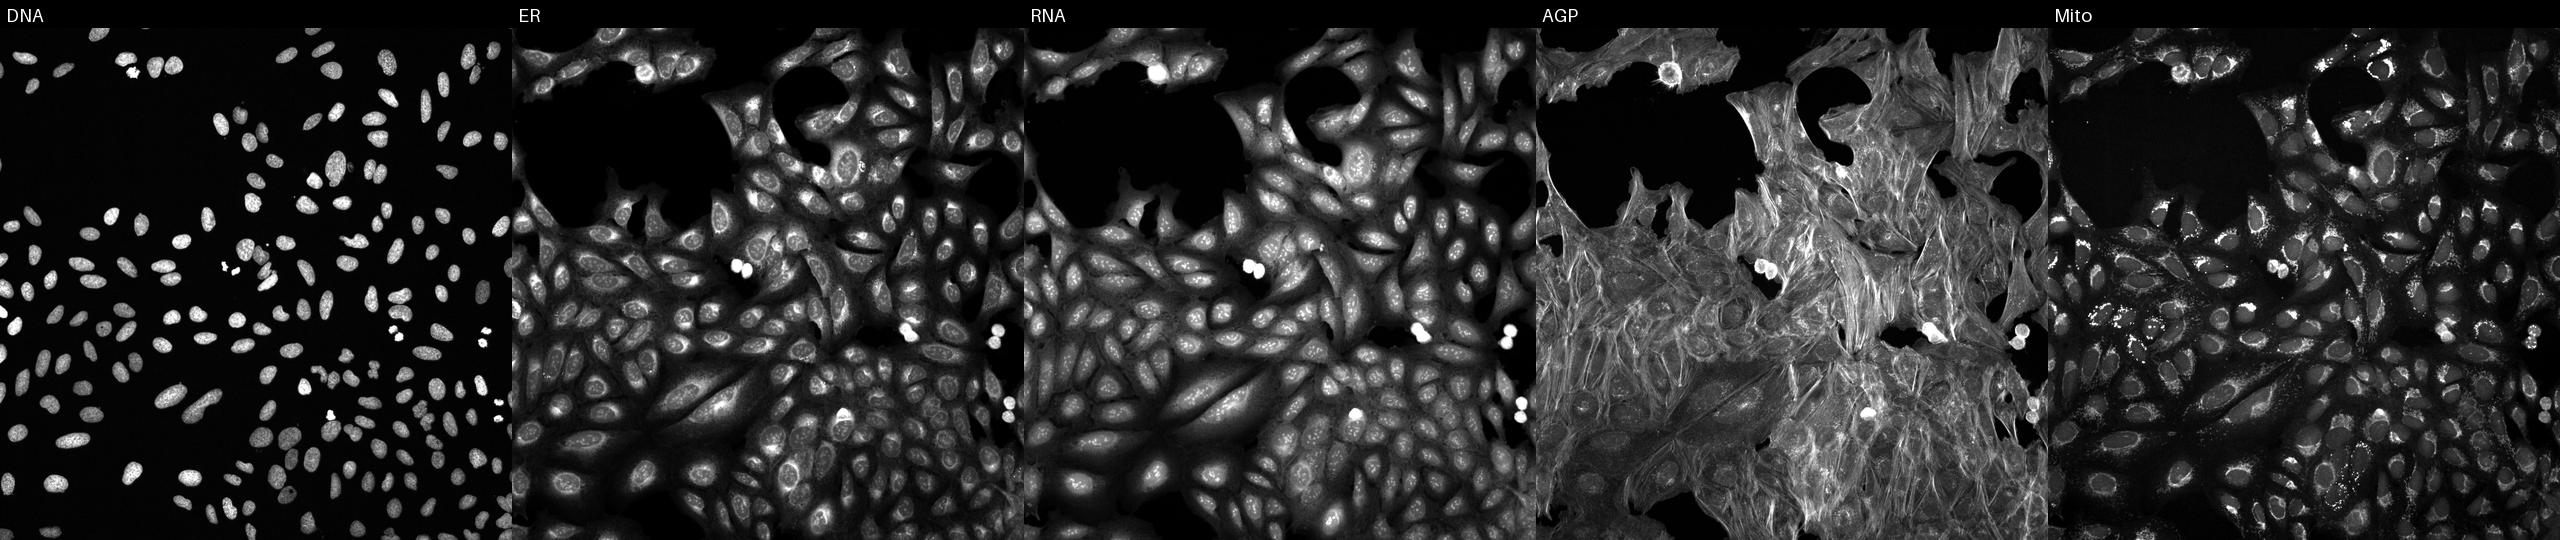
High-content fluorescence microscopy (Cell Painting). Cell line: U2OS. Perturbation: exposed to a small-molecule compound [SMILES: O=C(Nc1cc(=O)[nH]c2nc(CCc3ccccc3)nn12)c1ccc(Cl)cc1Cl] (JUMP id JCP2022_061460). Channels (left→right): DNA (nuclei); ER (endoplasmic reticulum); RNA (nucleoli and cytoplasmic RNA); AGP (actin cytoskeleton, Golgi, and plasma membrane); Mito (mitochondria). Source 6, plate 110000293082, well A15.